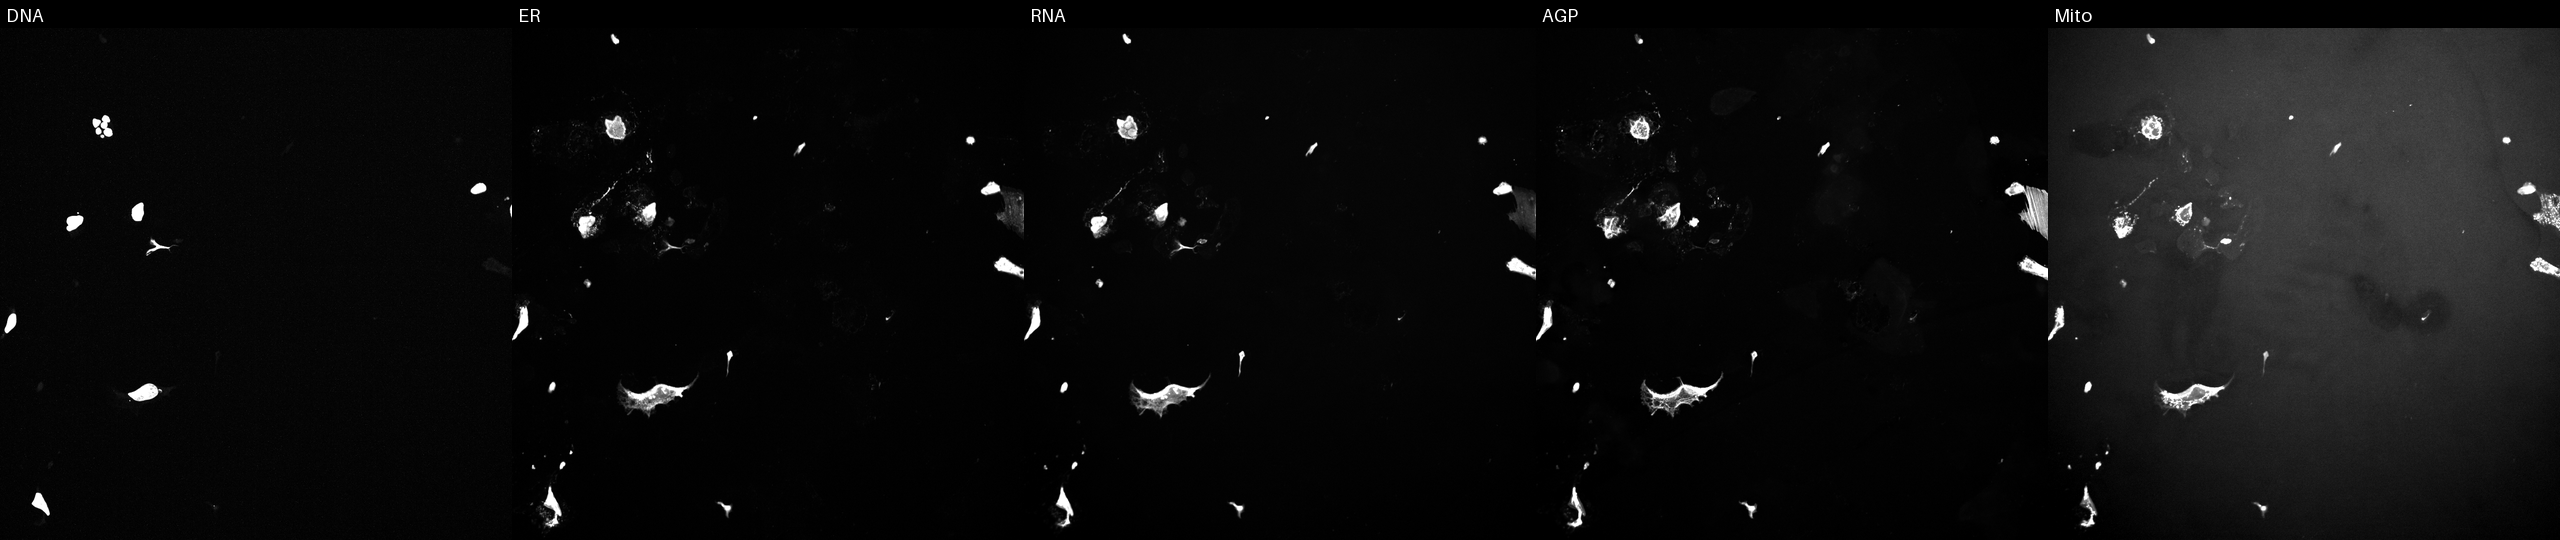
U2OS cells, Cell Painting assay, exposed to a small-molecule compound (InChIKey MTJHLONVHHPNSI-UHFFFAOYSA-N). From left to right: Hoechst 33342, concanavalin A, SYTO 14, phalloidin and WGA, MitoTracker. Each panel is percentile-stretched 16-bit fluorescence.